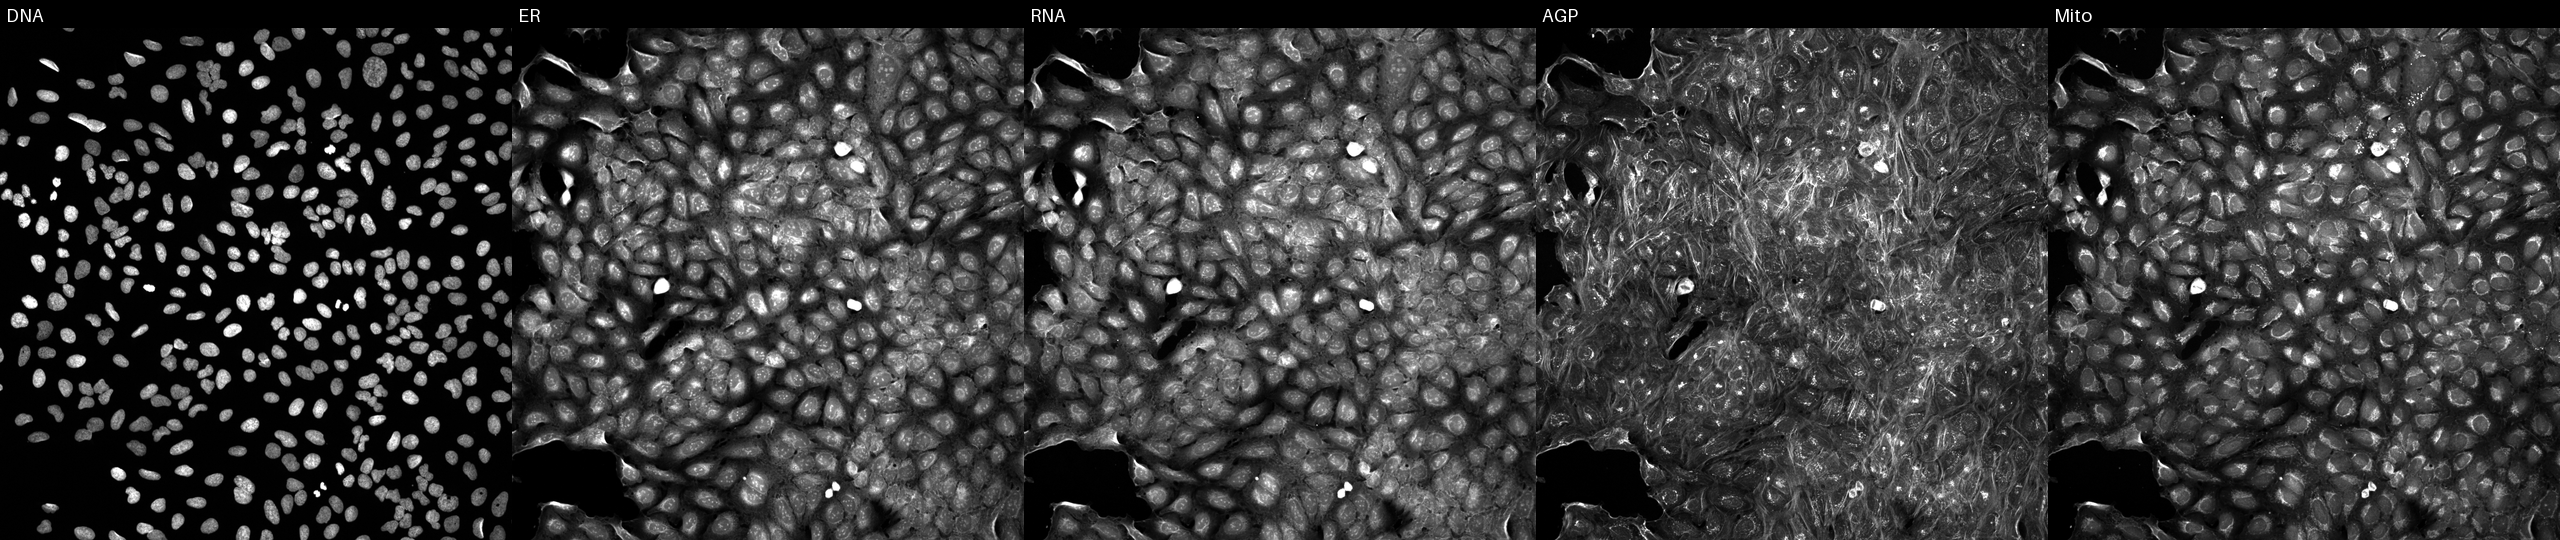
JUMP Cell Painting — COMPOUND plate. U2OS cells treated with a small-molecule compound (JUMP id JCP2022_047300). Panels show, left to right, DNA, ER, RNA, AGP, and Mito.